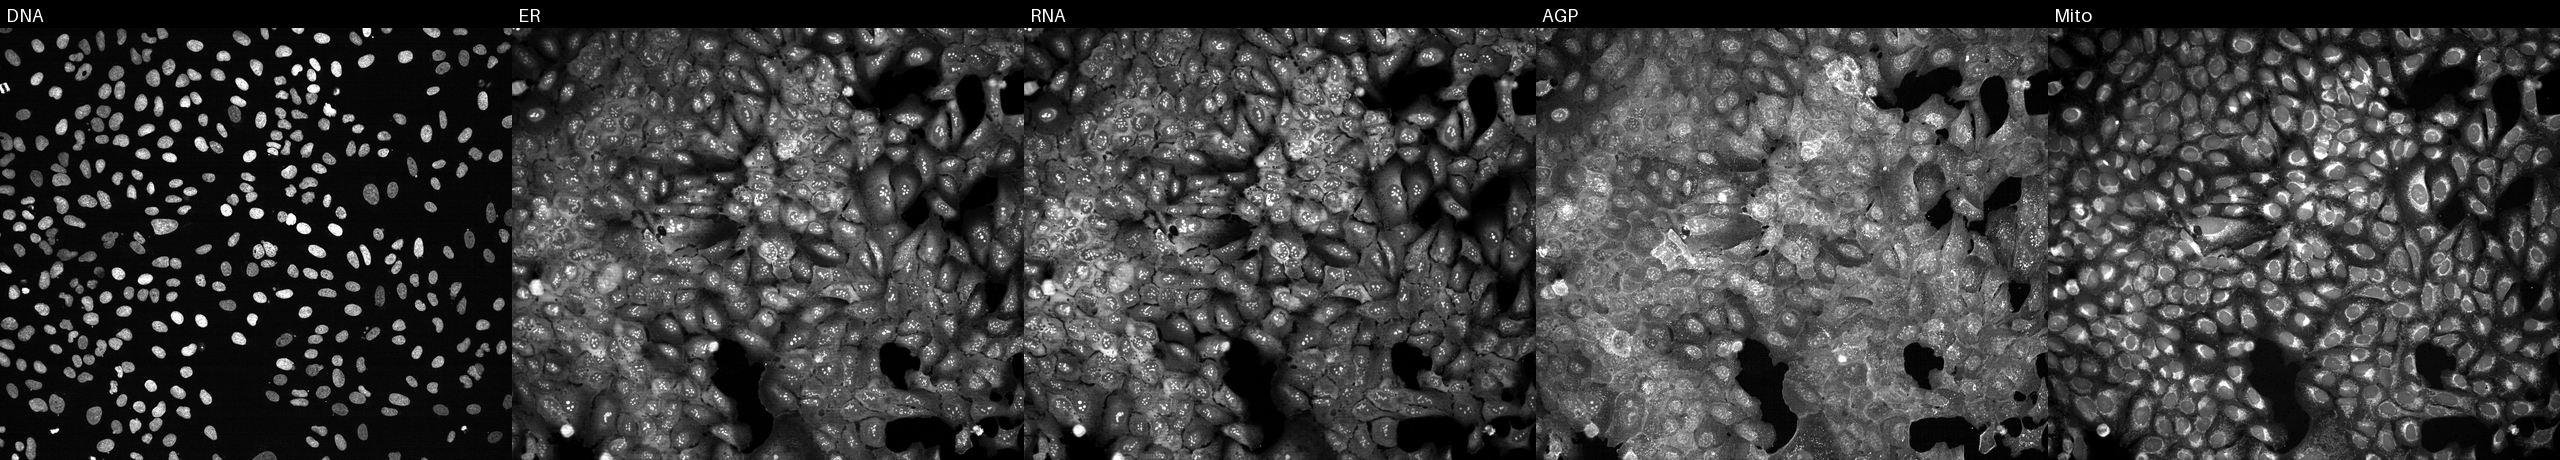
JUMP Cell Painting — CRISPR plate. U2OS cells following CRISPR knockout of MRPL9. Channels (left→right): DNA, ER, RNA, AGP, and Mito. Source 13, plate CP-CC9-R5-01, well P17.